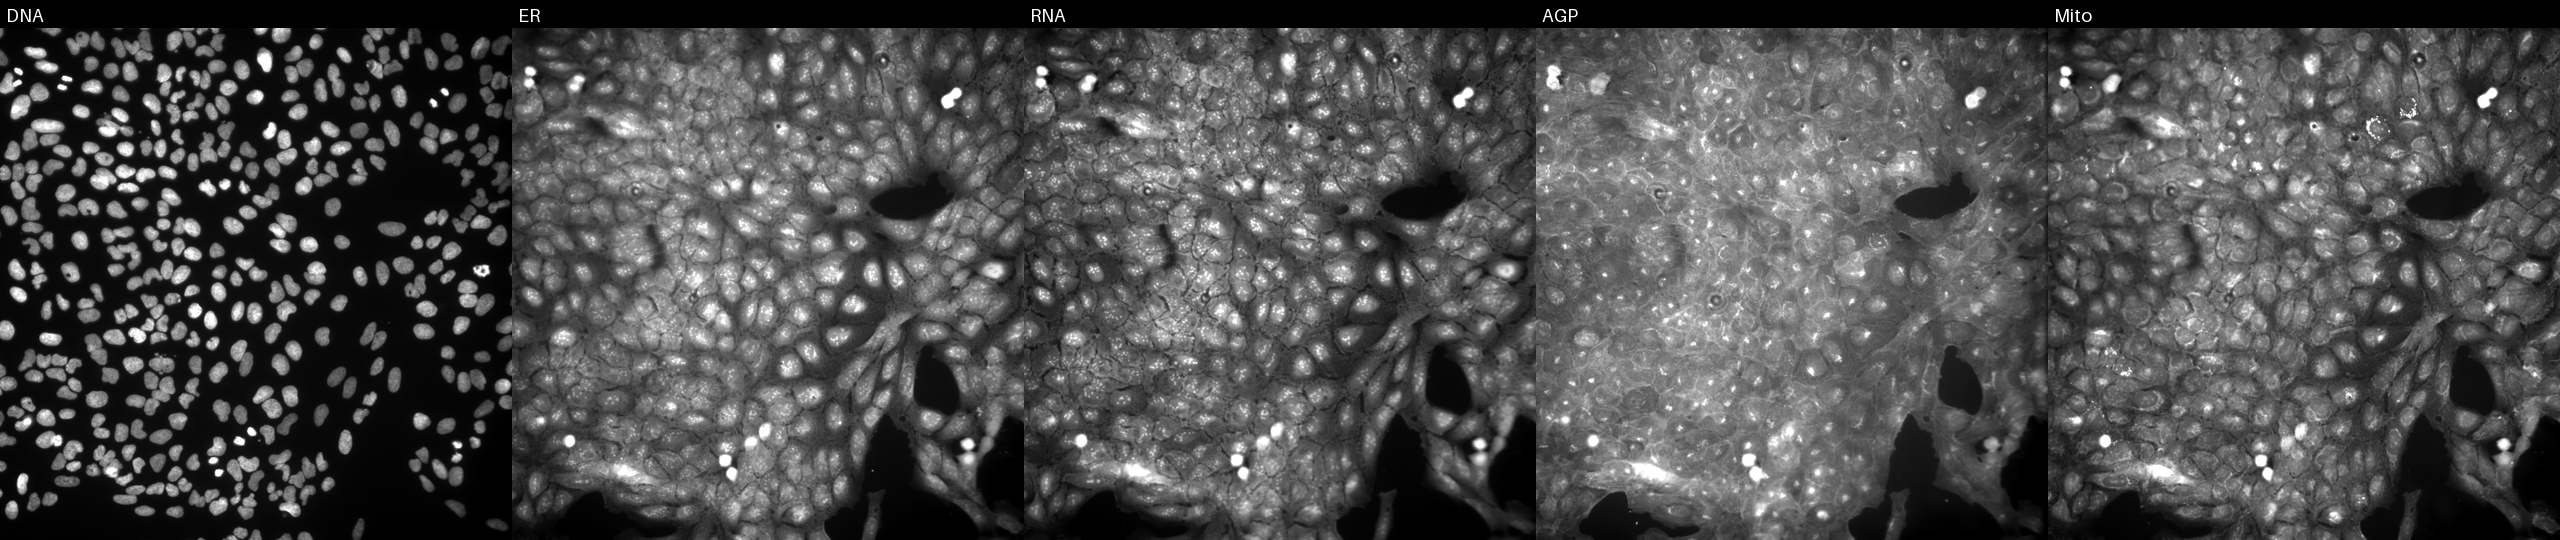
U2OS cells, Cell Painting assay, treated with a small-molecule compound (JUMP id JCP2022_111335). Panels show, left to right, Hoechst 33342, concanavalin A, SYTO 14, phalloidin and WGA, MitoTracker. Each panel is percentile-stretched 16-bit fluorescence. Source 9, plate GR00003381, well T40.